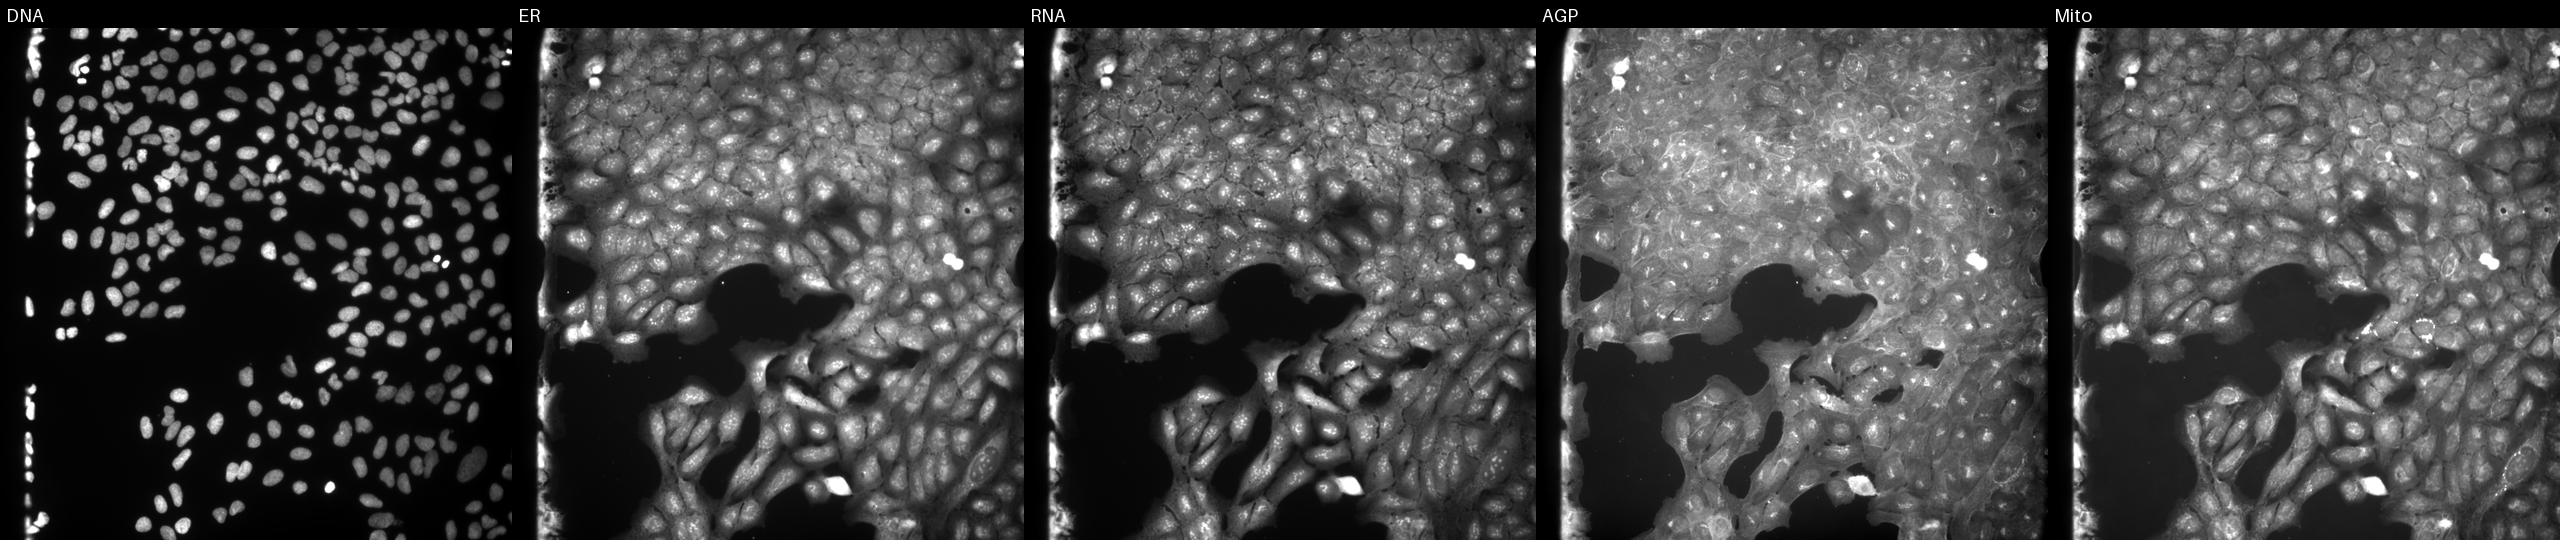
High-content fluorescence microscopy (Cell Painting). Cell line: U2OS. Perturbation: exposed to a small-molecule compound (InChIKey HZOQOYSHTJZSII-UHFFFAOYSA-N) (JUMP id JCP2022_033648). Panels show, left to right, DNA, ER, RNA, AGP, and Mito. Source 9, plate GR00003382, well I09.